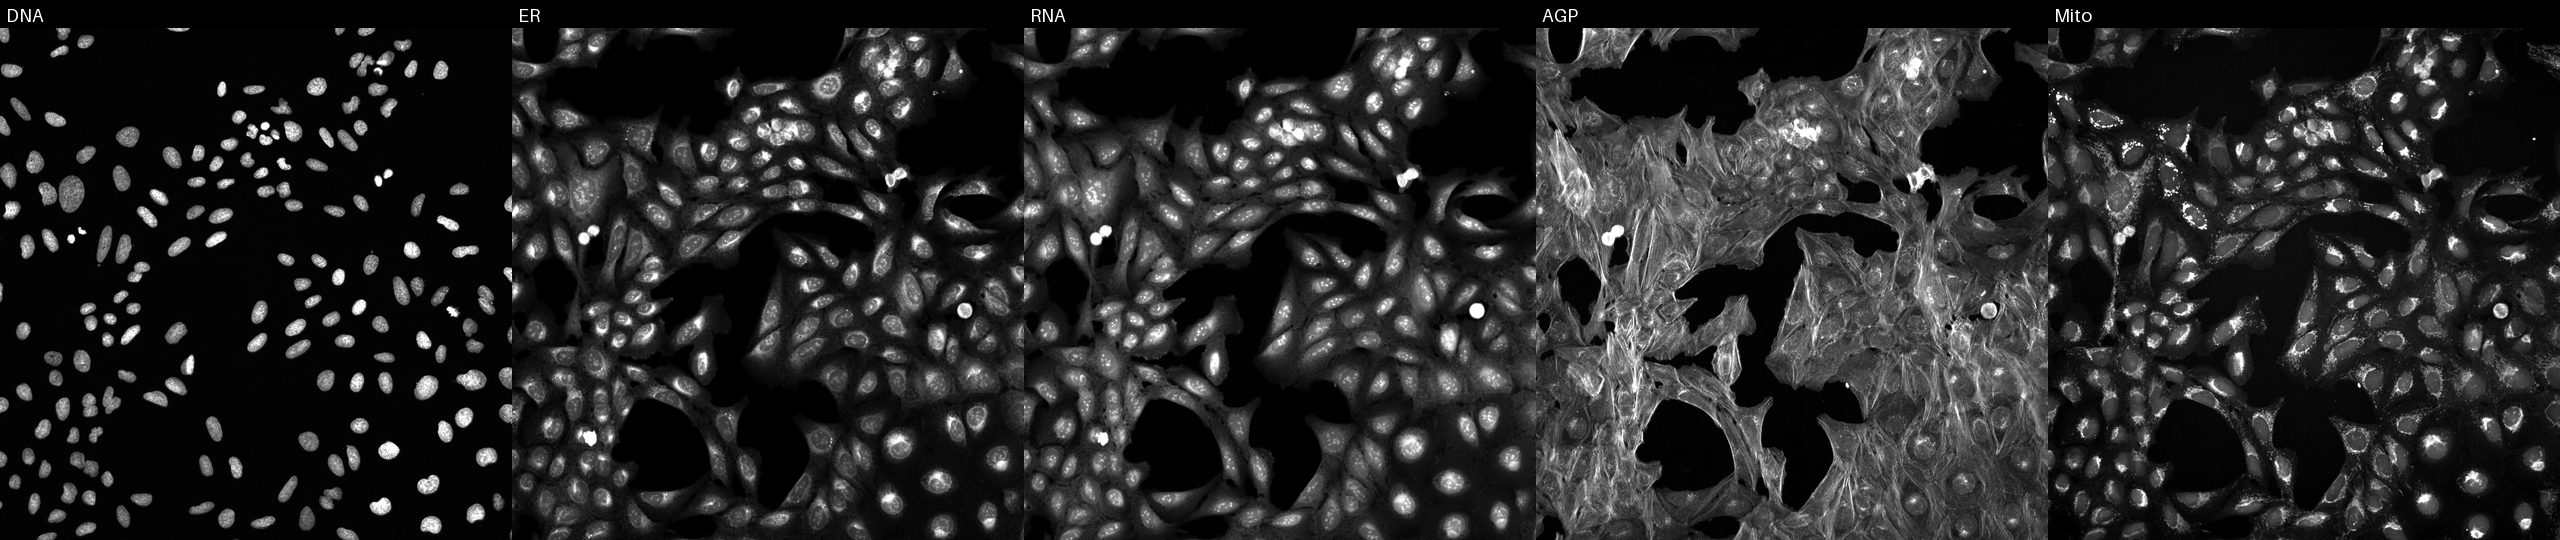
Five-channel Cell Painting image of U2OS cells treated with TC-S-7004 (positive-control compound) (JUMP id JCP2022_012818). Panels show, left to right, Hoechst 33342, concanavalin A, SYTO 14, phalloidin and WGA, MitoTracker. Source 6, plate 110000293083, well H01.